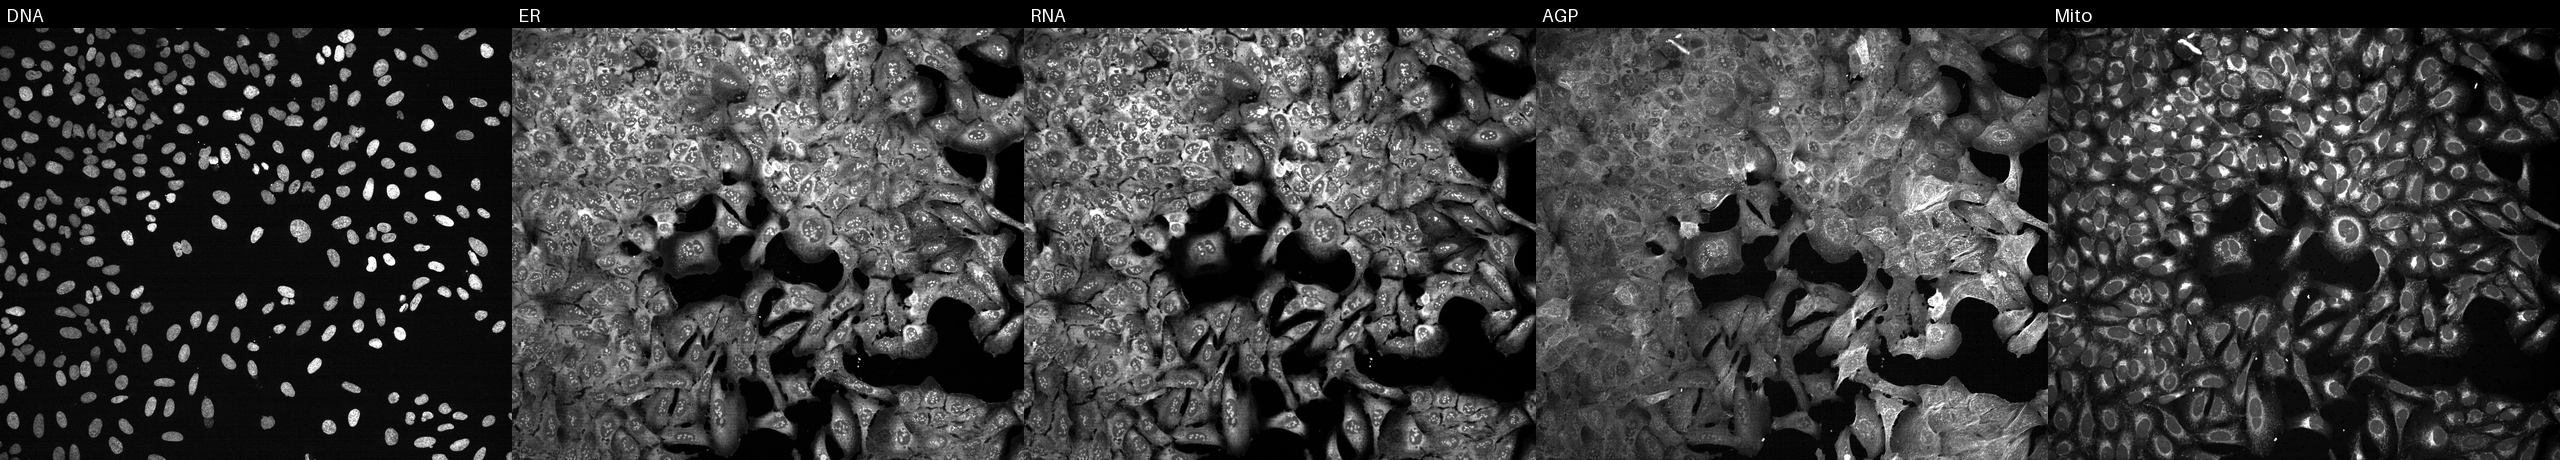
Five-channel Cell Painting image of U2OS cells with MAD2L2 knocked out by CRISPR. From left to right: Hoechst 33342, concanavalin A, SYTO 14, phalloidin and WGA, MitoTracker.